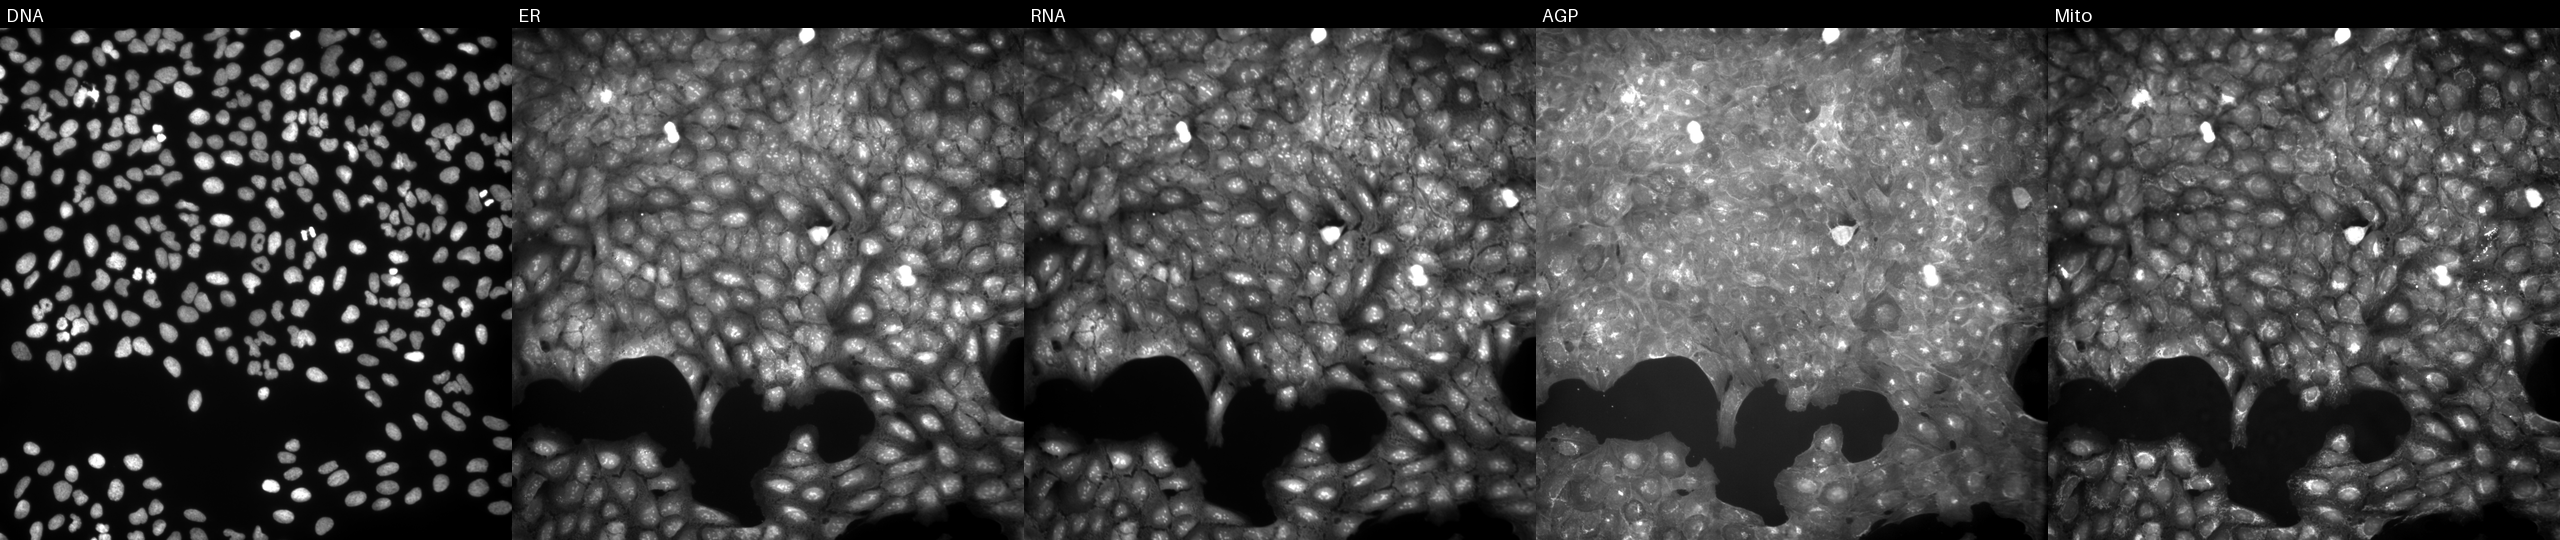
Channels (left→right): DNA, ER, RNA, AGP, and Mito. U2OS osteosarcoma cells perturbed with a small-molecule compound (InChIKey ZRXGCDBBENIAAO-UHFFFAOYSA-N) (JUMP id JCP2022_115301). Cell Painting assay, JUMP-CP dataset. Source 9, plate GR00003381, well Q38.